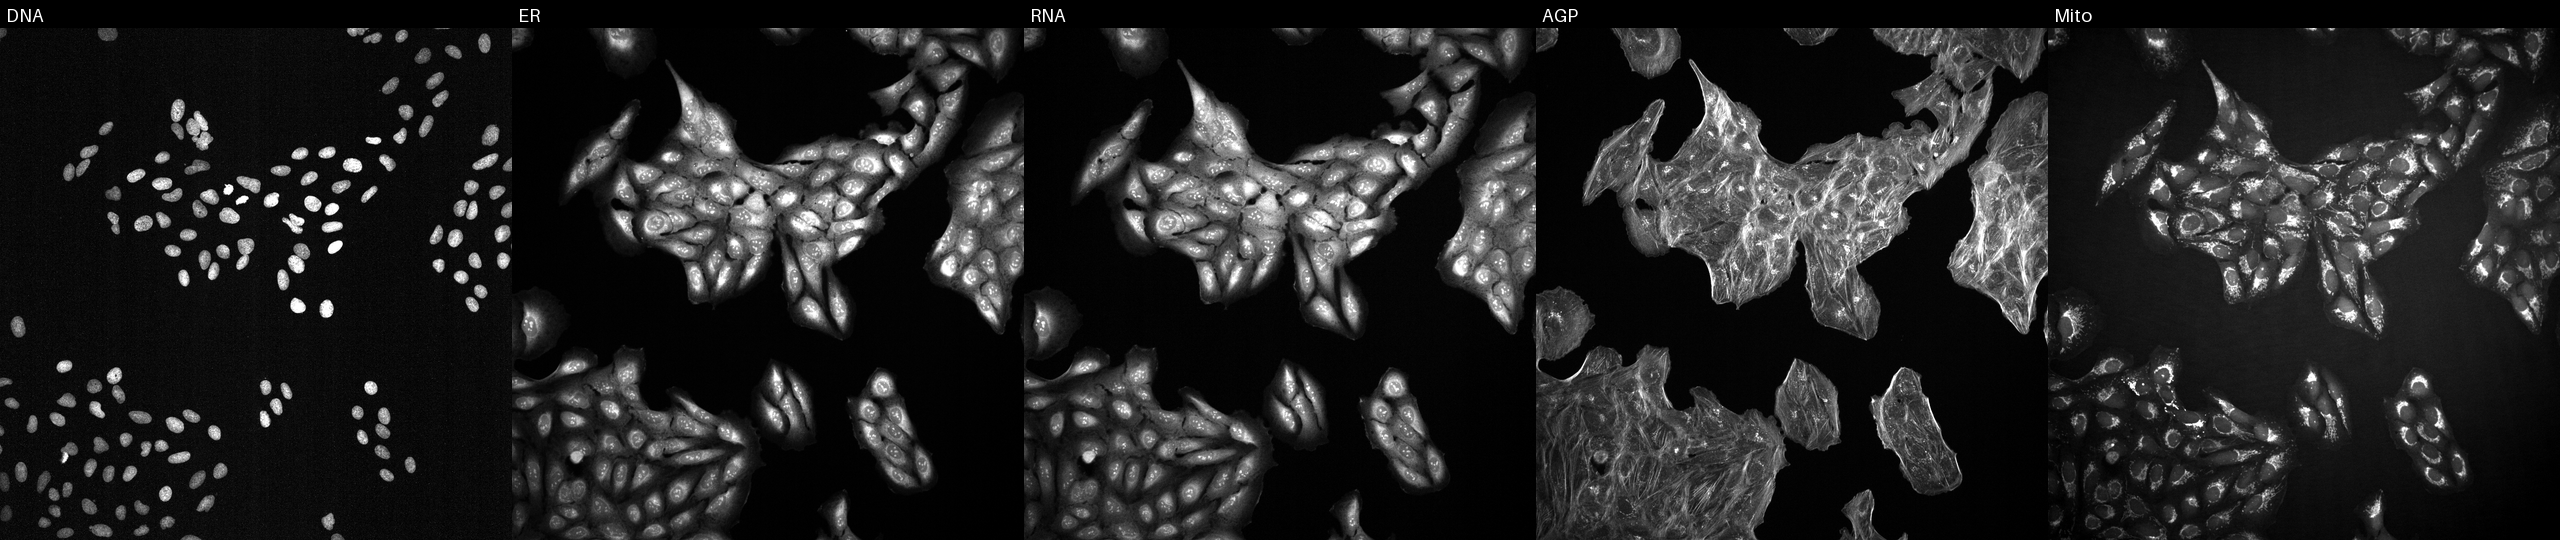
Channels (left→right): Hoechst 33342, concanavalin A, SYTO 14, phalloidin and WGA, MitoTracker. U2OS osteosarcoma cells exposed to DMSO alone as a negative control. Cell Painting assay, JUMP-CP dataset.